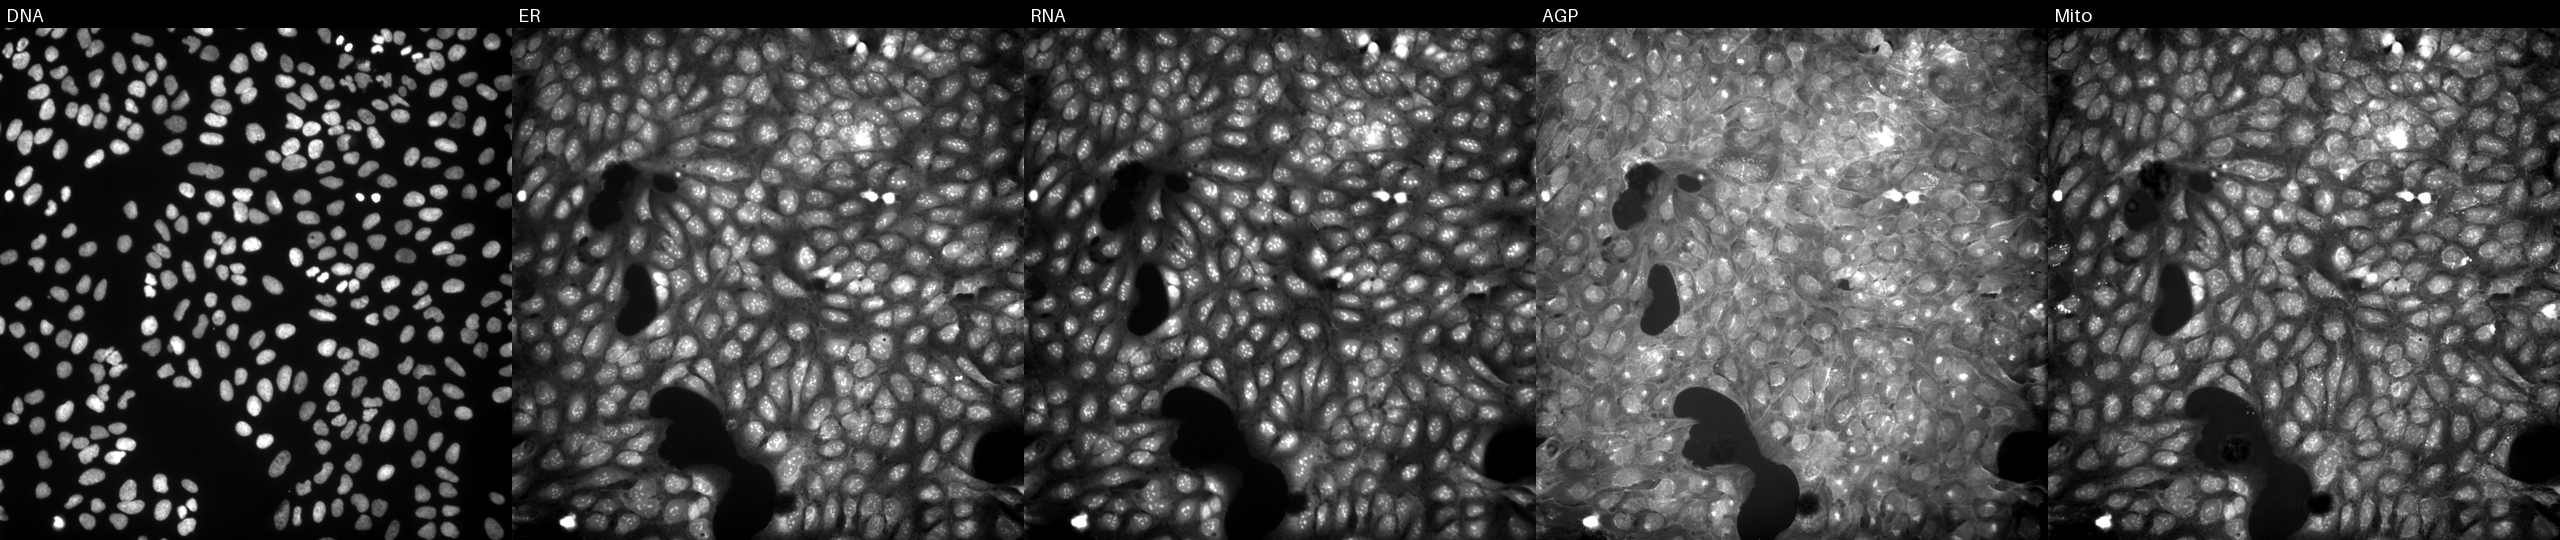
High-content fluorescence microscopy (Cell Painting). Cell line: U2OS. Perturbation: treated with a small-molecule compound (InChIKey REZYKVBAWWFODM-UHFFFAOYSA-N). From left to right: DNA, ER, RNA, AGP, and Mito. Source 9, plate GR00003382, well A36.